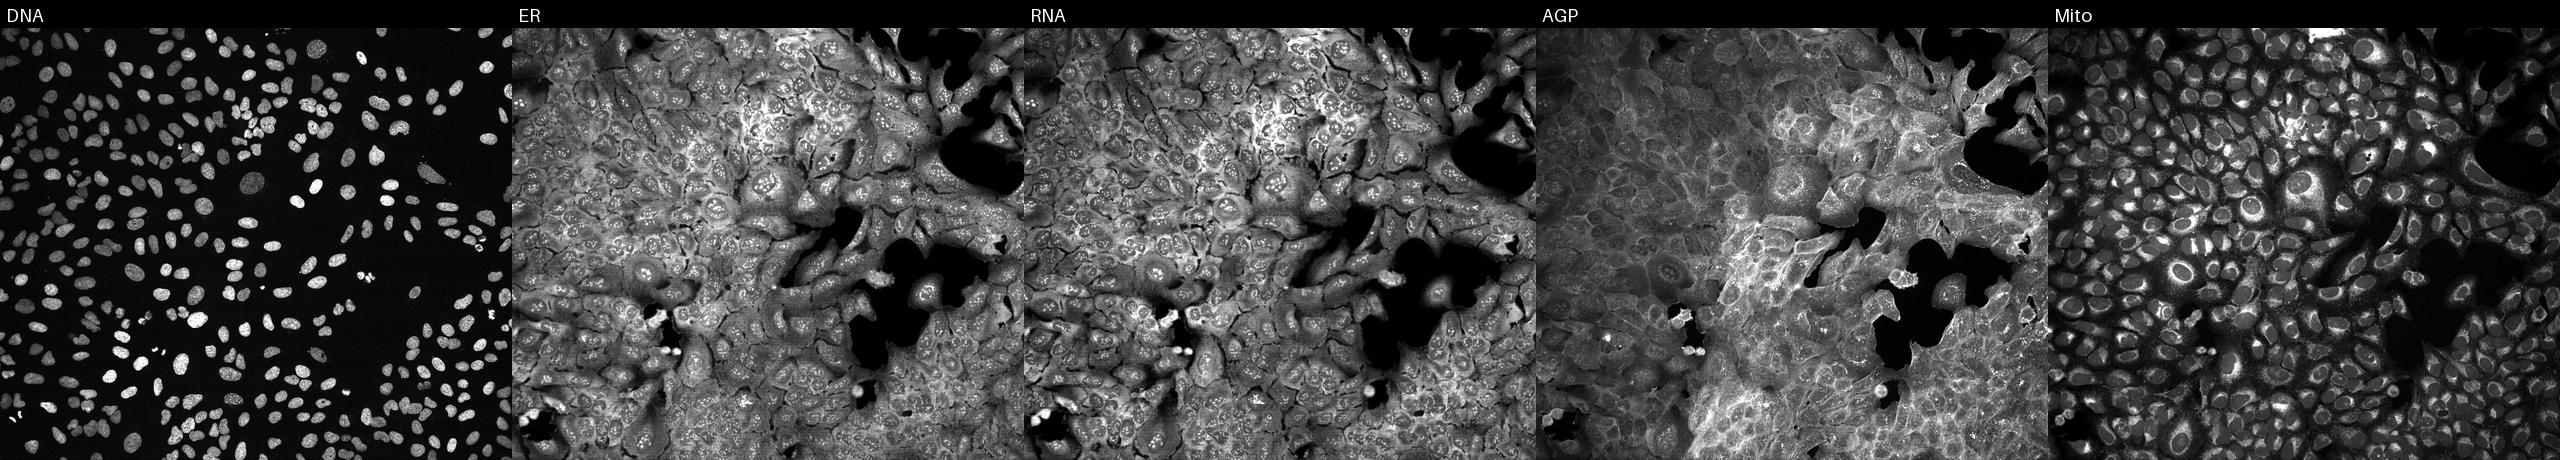
From left to right: Hoechst 33342, concanavalin A, SYTO 14, phalloidin and WGA, MitoTracker. U2OS osteosarcoma cells with TPSD1 knocked out by CRISPR (JUMP id JCP2022_807225). Cell Painting assay, JUMP-CP dataset.